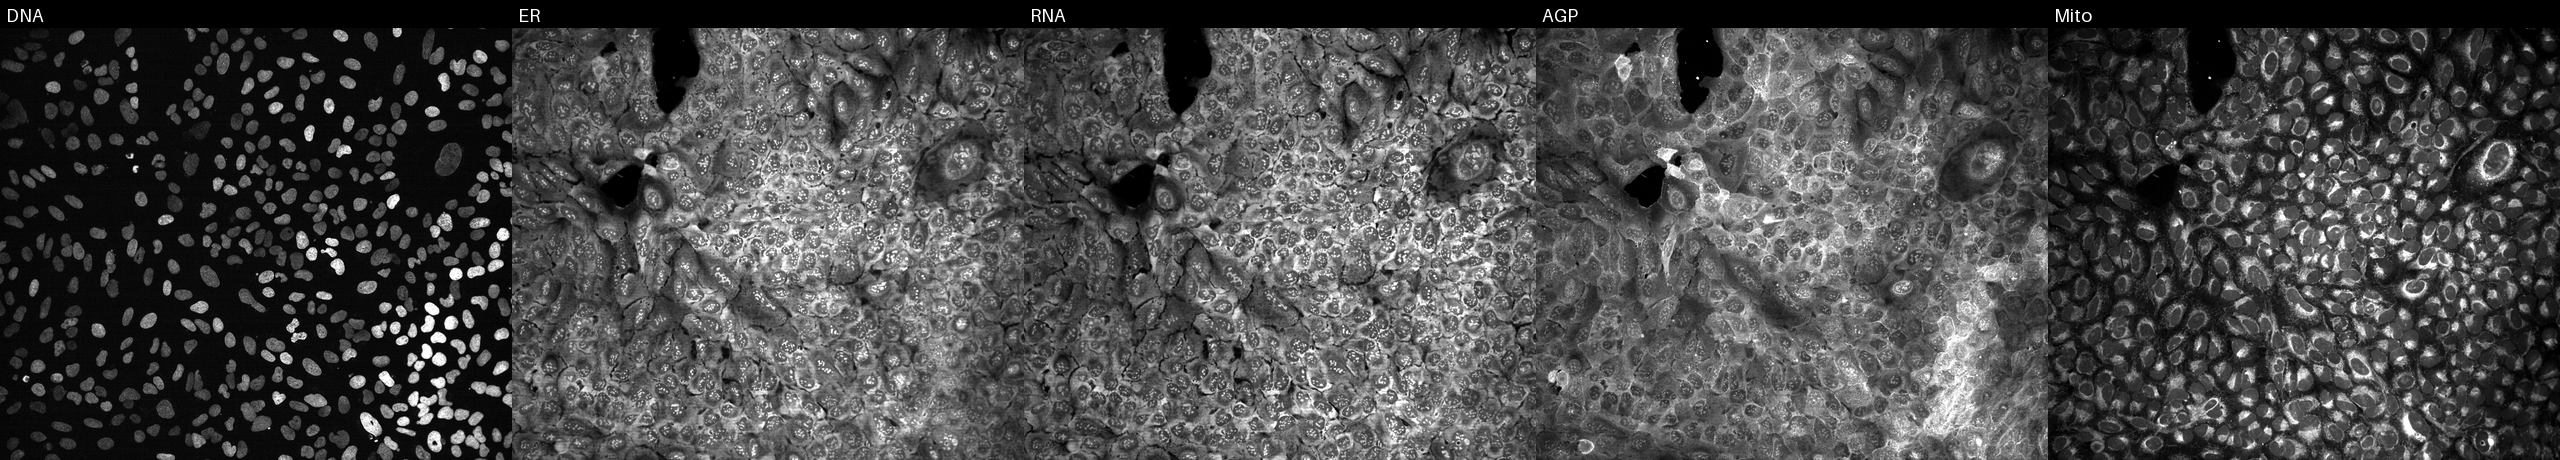
High-content fluorescence microscopy (Cell Painting). Cell line: U2OS. Perturbation: CRISPR-edited to disrupt PARP4. The five panels, left to right, show DNA (nuclei); ER (endoplasmic reticulum); RNA (nucleoli and cytoplasmic RNA); AGP (actin cytoskeleton, Golgi, and plasma membrane); Mito (mitochondria).